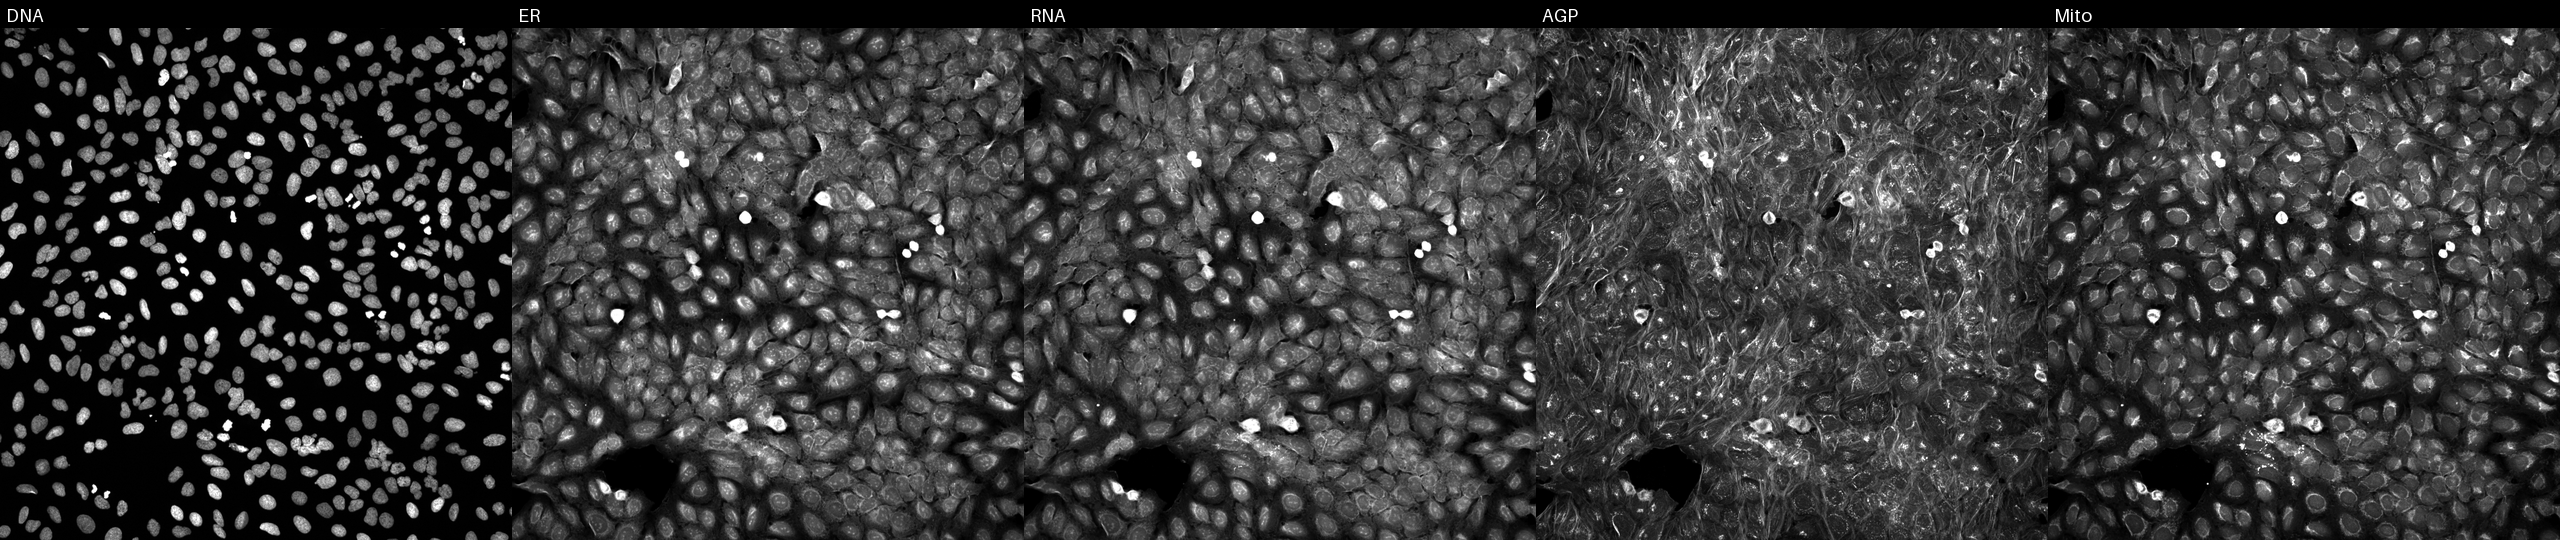
Five-channel Cell Painting image of U2OS cells perturbed with a small-molecule compound [SMILES: Cn1cc(S(=O)(=O)NC(c2cccc(F)c2)c2ccccn2)cn1] (JUMP id JCP2022_102901). Panels show, left to right, Hoechst 33342, concanavalin A, SYTO 14, phalloidin and WGA, MitoTracker. Source 5, plate APTJUM106, well O09.